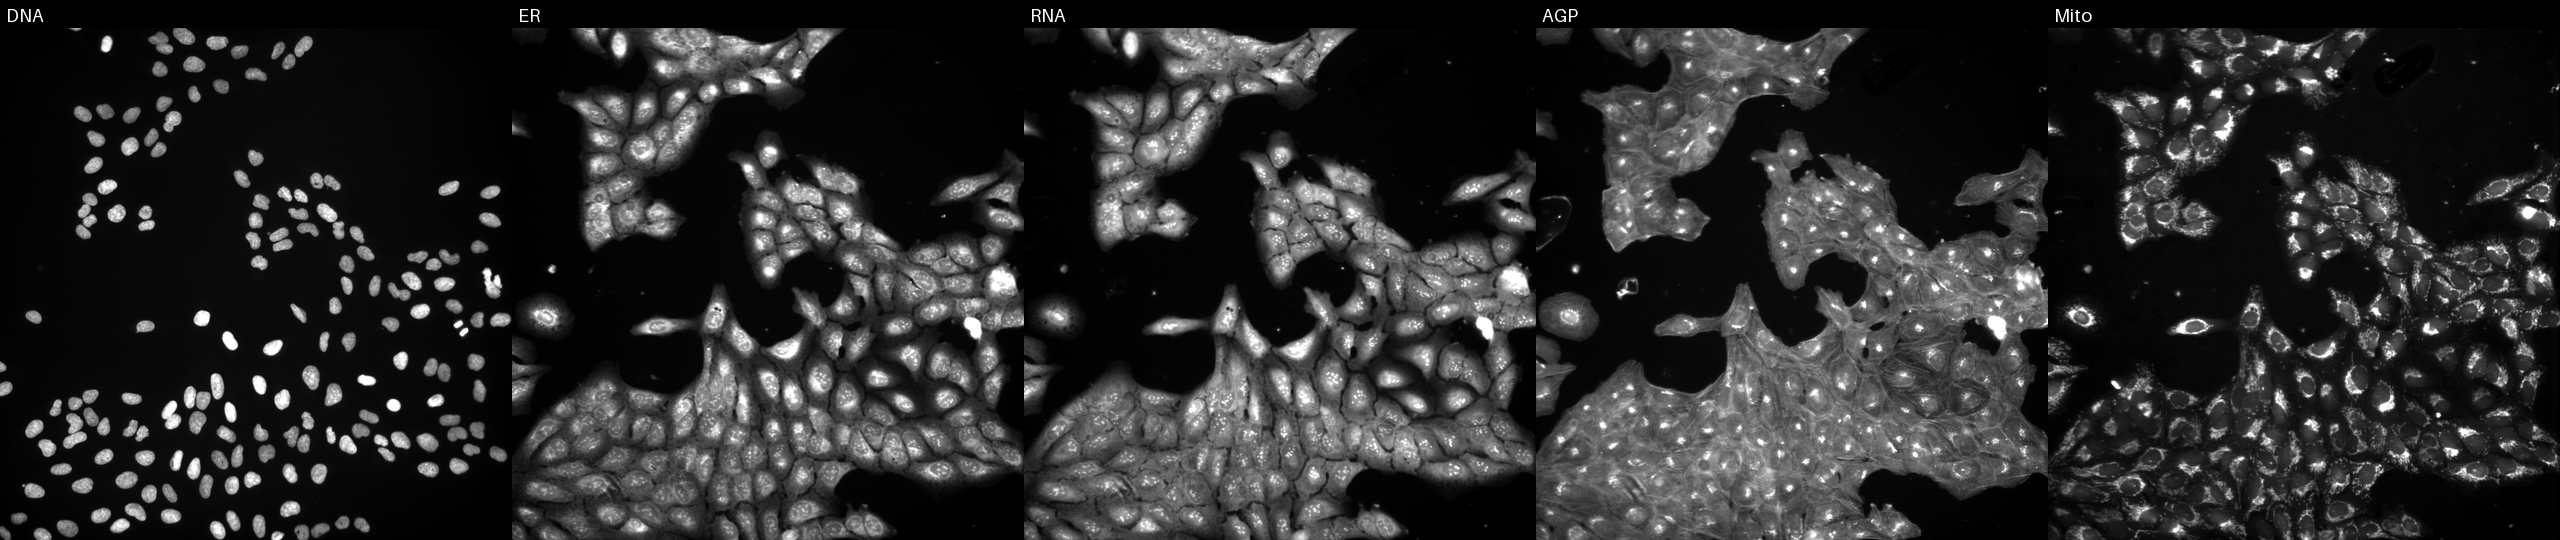
Five-channel Cell Painting image of U2OS cells exposed to DMSO alone as a negative control. Panels show, left to right, DNA, ER, RNA, AGP, and Mito.